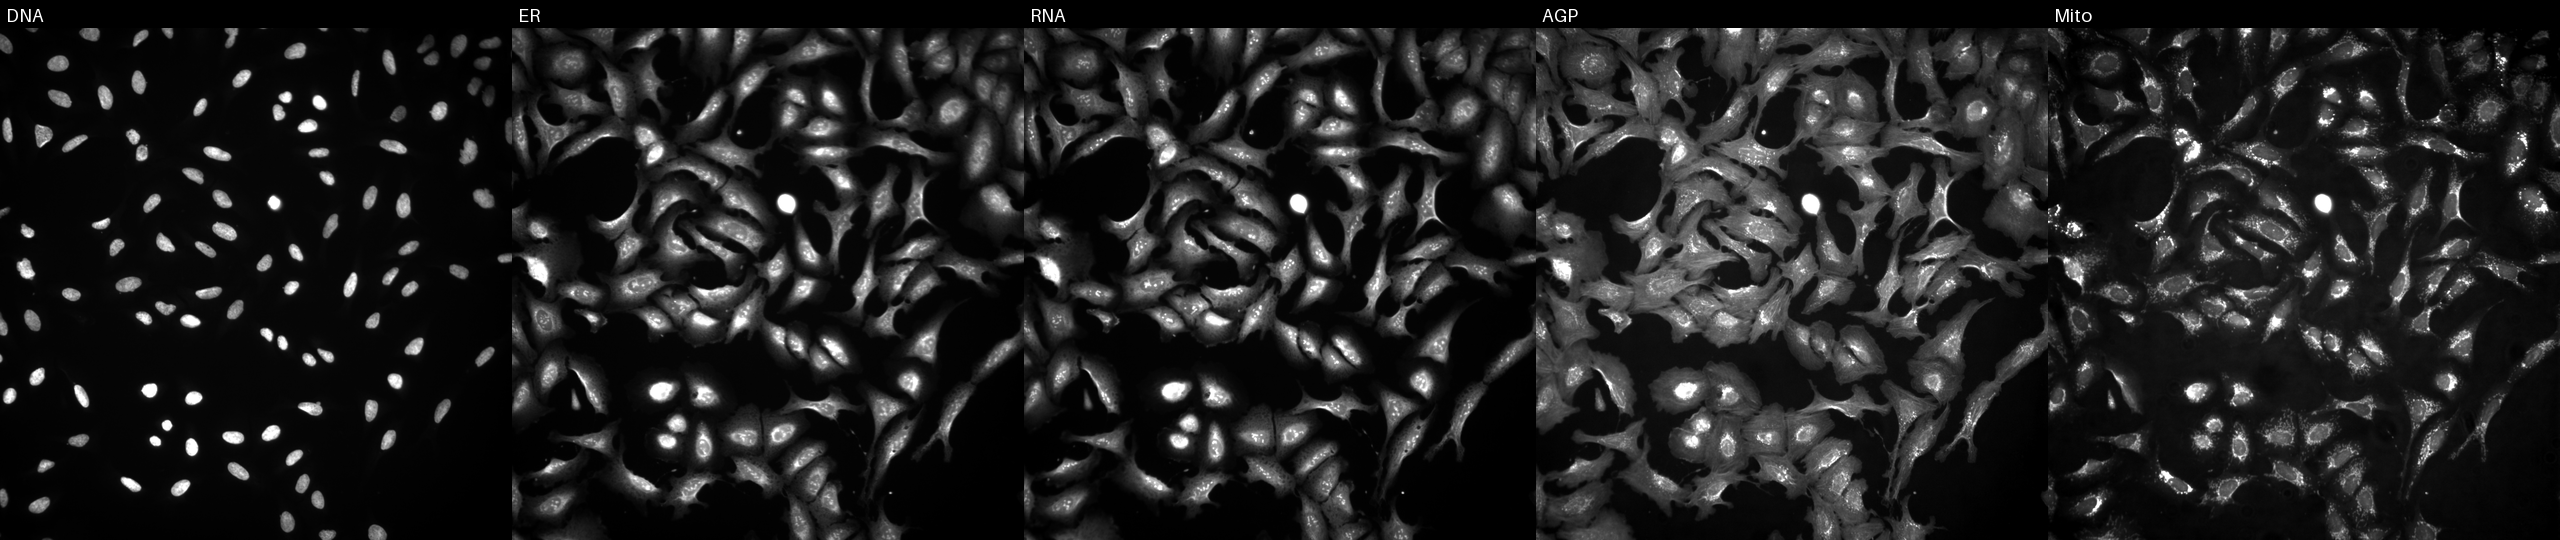
Five-channel Cell Painting image of U2OS cells with PCCB overexpressed (ORF). From left to right: DNA (nuclei); ER (endoplasmic reticulum); RNA (nucleoli and cytoplasmic RNA); AGP (actin cytoskeleton, Golgi, and plasma membrane); Mito (mitochondria). Source 4, plate BR00124787, well B17.